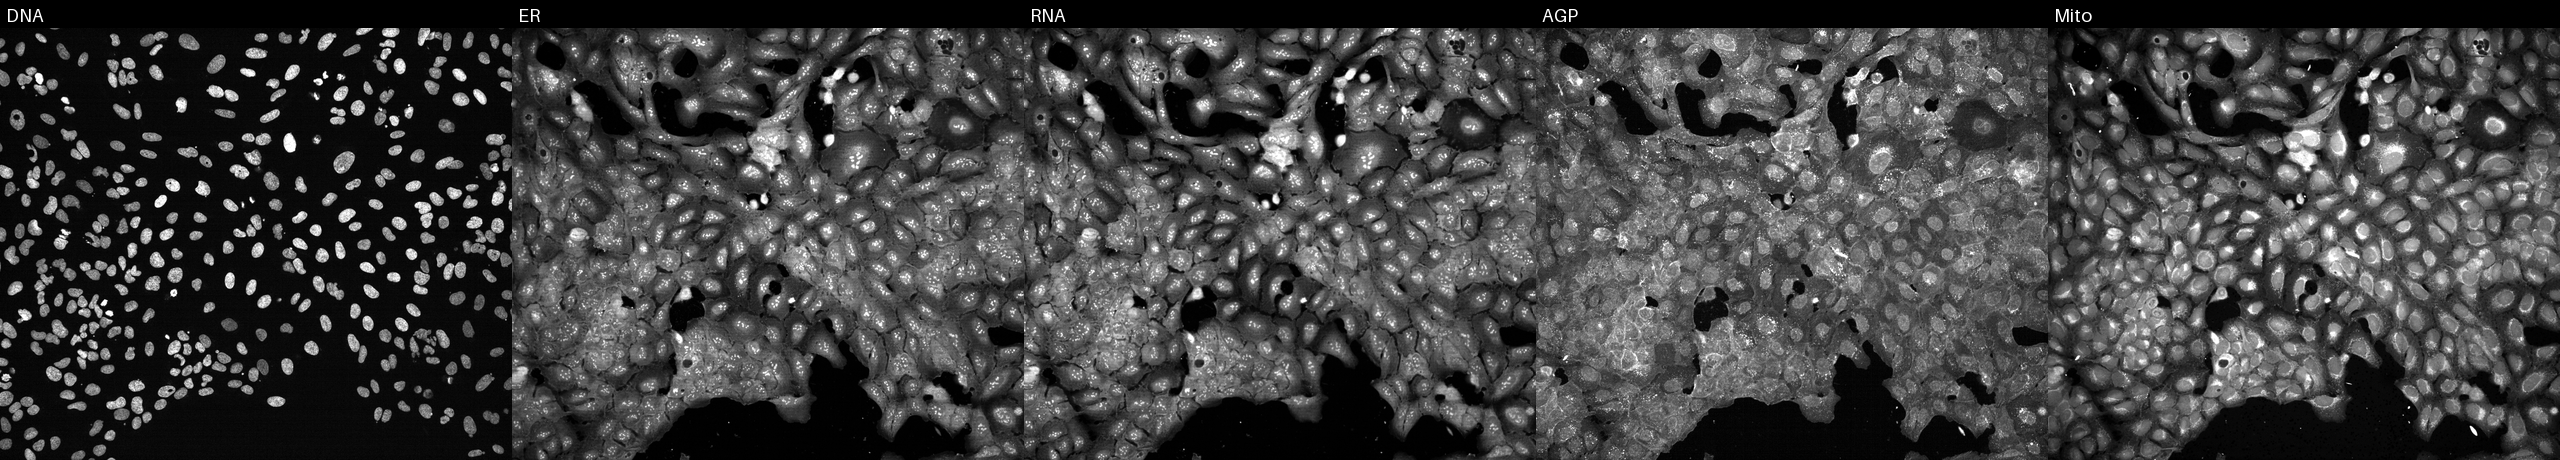
Five-channel Cell Painting image of U2OS cells with GYPC knocked out by CRISPR (JUMP id JCP2022_802990). Channels (left→right): Hoechst 33342, concanavalin A, SYTO 14, phalloidin and WGA, MitoTracker. Source 13, plate CP-CC9-R1-01, well E13.